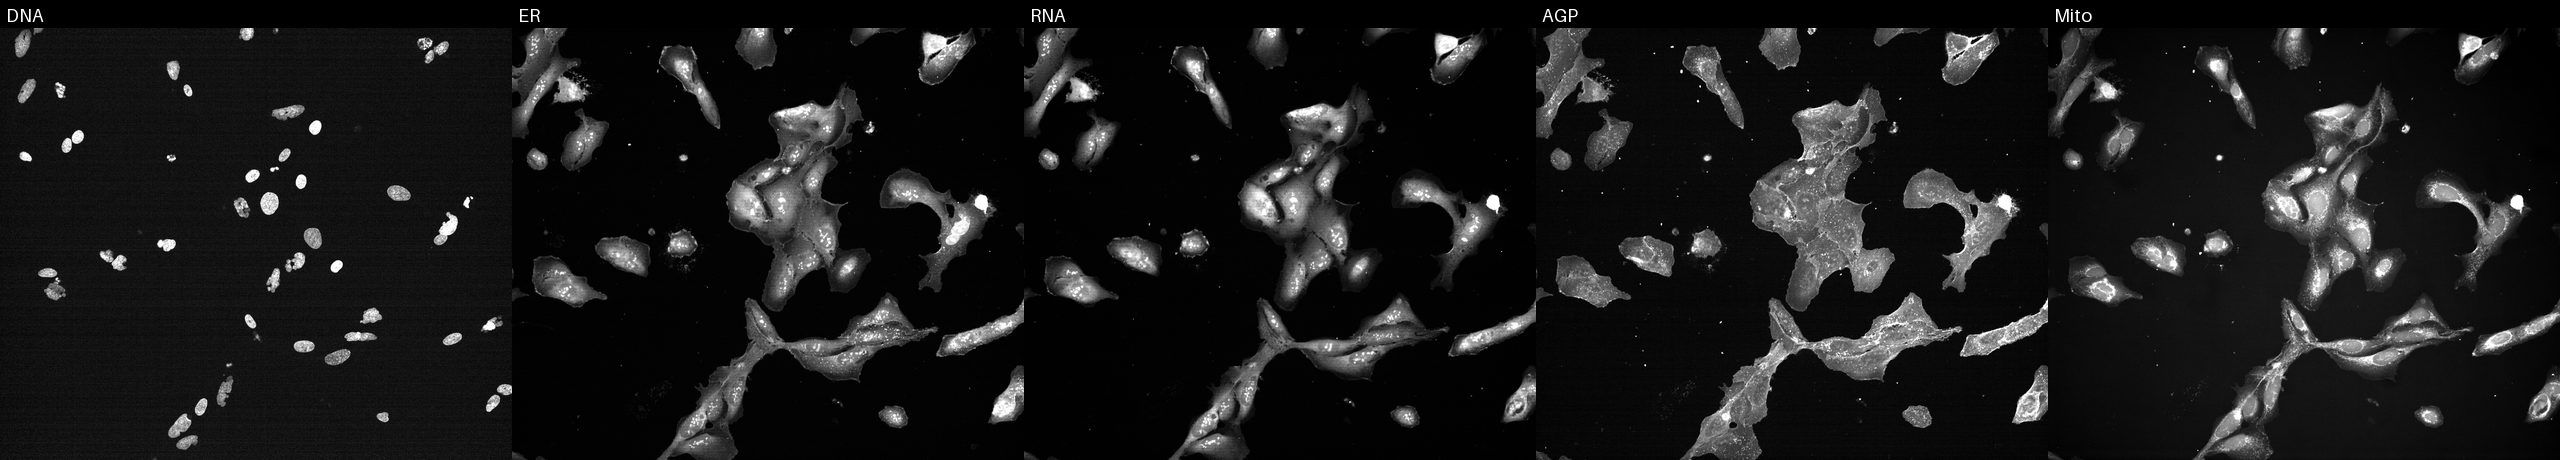
Five-channel Cell Painting image of U2OS cells perturbed with a small-molecule compound (InChIKey GQXSULRYFDAMOO-UHFFFAOYSA-N) (JUMP id JCP2022_027206). Panels show, left to right, Hoechst 33342, concanavalin A, SYTO 14, phalloidin and WGA, MitoTracker. Source 7, plate CP2-SC1-25, well G06.